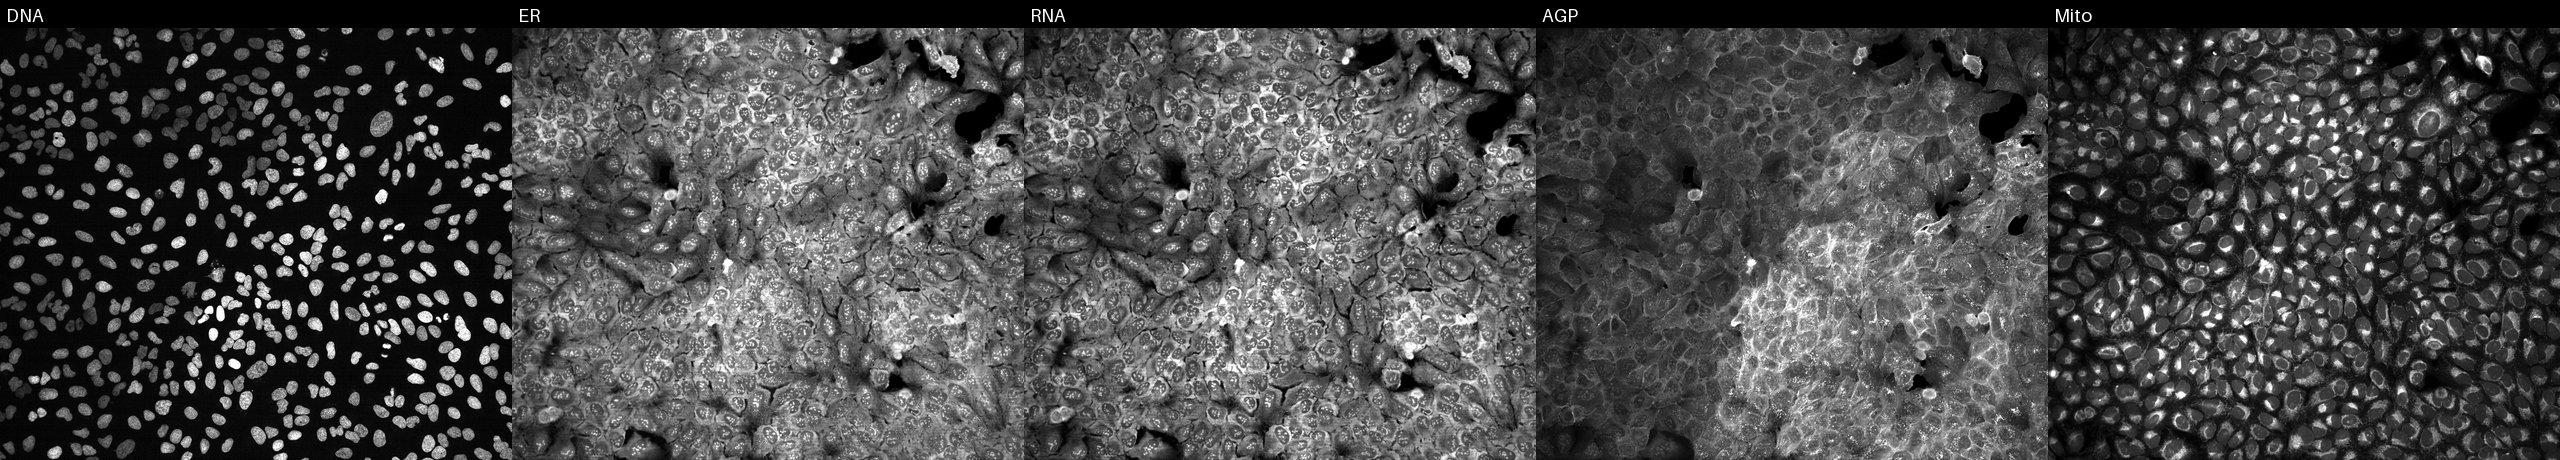
This image strip shows the five Cell Painting channels for a single field of U2OS cells CRISPR-edited to disrupt PRSS45 (JUMP id JCP2022_805591). Panels show, left to right, DNA (nuclei); ER (endoplasmic reticulum); RNA (nucleoli and cytoplasmic RNA); AGP (actin cytoskeleton, Golgi, and plasma membrane); Mito (mitochondria). Source 13, plate CP-CC9-R6-19, well C15.